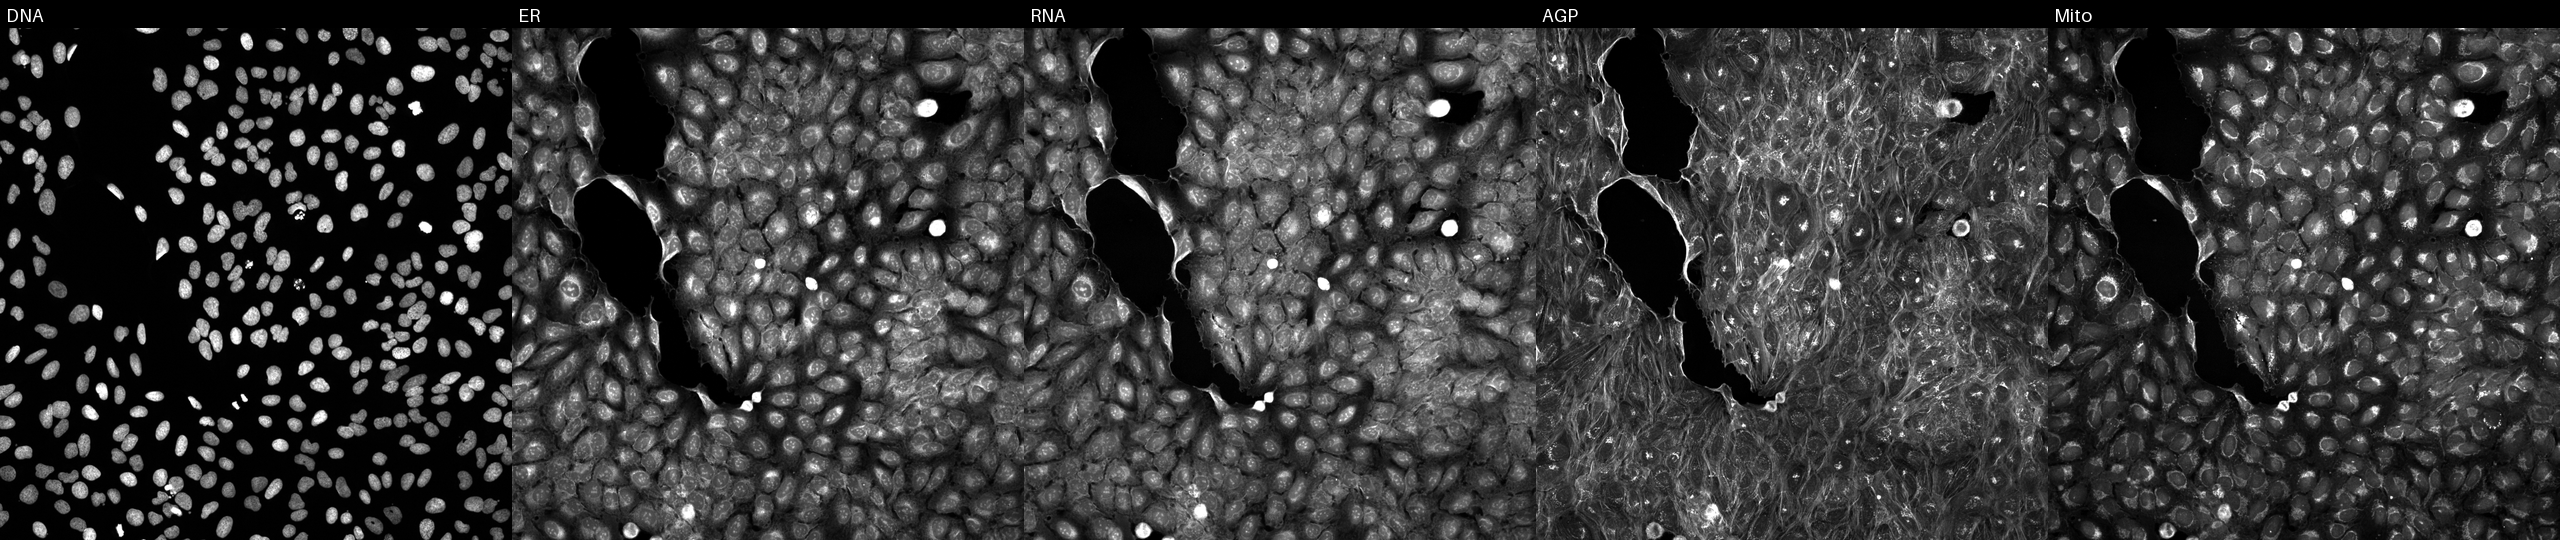
High-content fluorescence microscopy (Cell Painting). Cell line: U2OS. Perturbation: treated with a small-molecule compound (InChIKey PHOGQKDIVUJGMJ-UHFFFAOYSA-N) (JUMP id JCP2022_068634). The five panels, left to right, show Hoechst 33342, concanavalin A, SYTO 14, phalloidin and WGA, MitoTracker. Source 5, plate ACPJUM032, well P18.